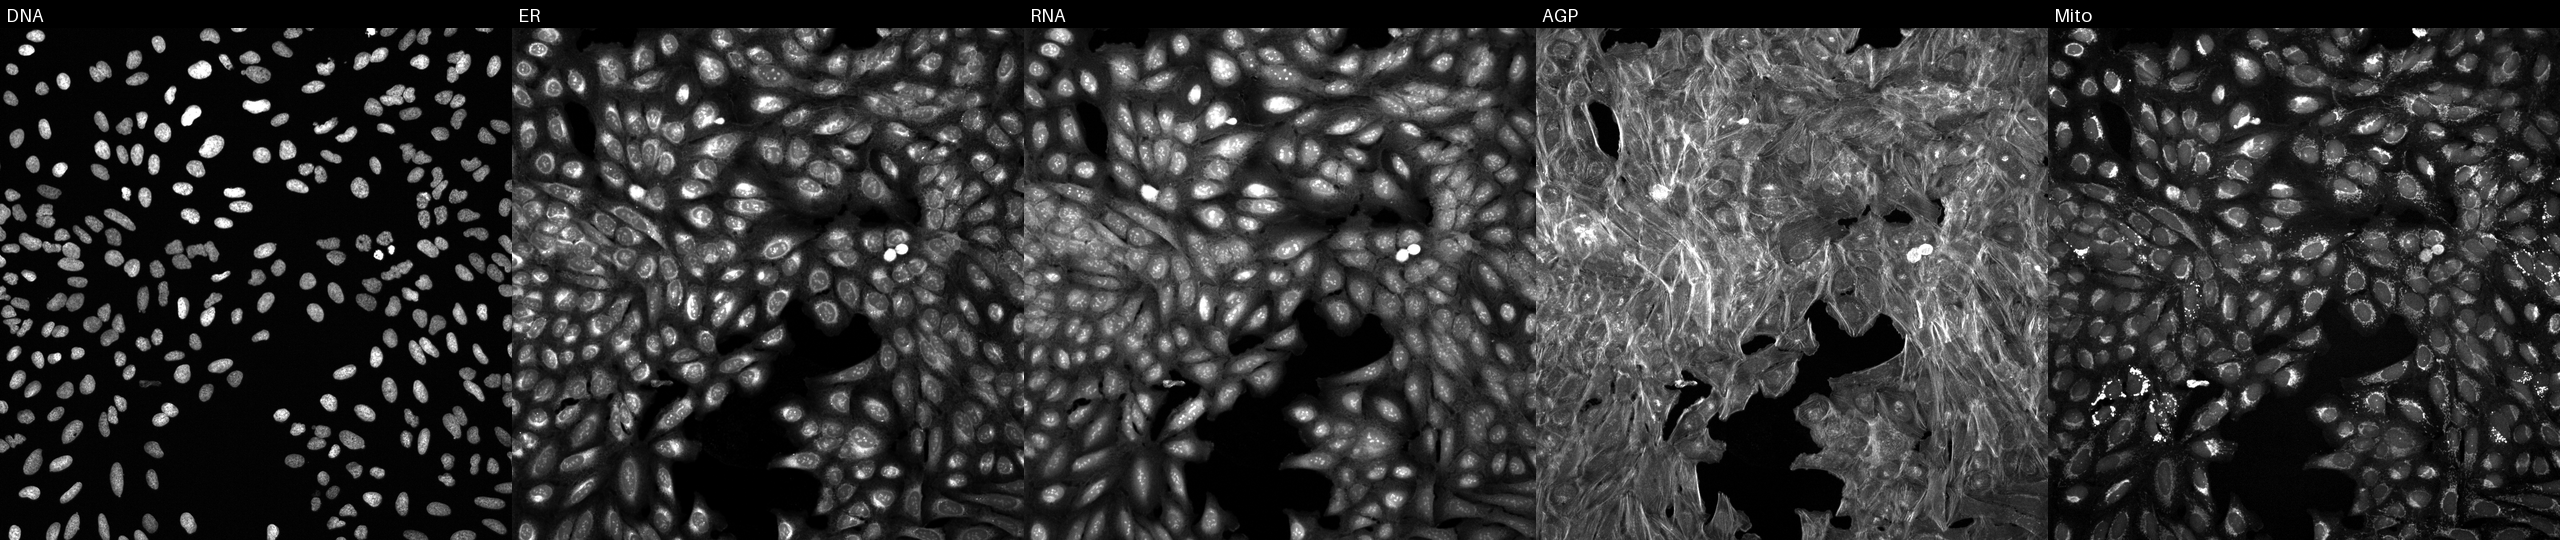
The five panels, left to right, show Hoechst 33342, concanavalin A, SYTO 14, phalloidin and WGA, MitoTracker. U2OS osteosarcoma cells perturbed with a small-molecule compound (InChIKey RLSIHFKHTROZCE-UHFFFAOYSA-N) [SMILES: Cc1cc(-c2ccc(C)c(S(=O)(=O)N=c3cccc[nH]3)c2)on1] (JUMP id JCP2022_079185). Cell Painting assay, JUMP-CP dataset.